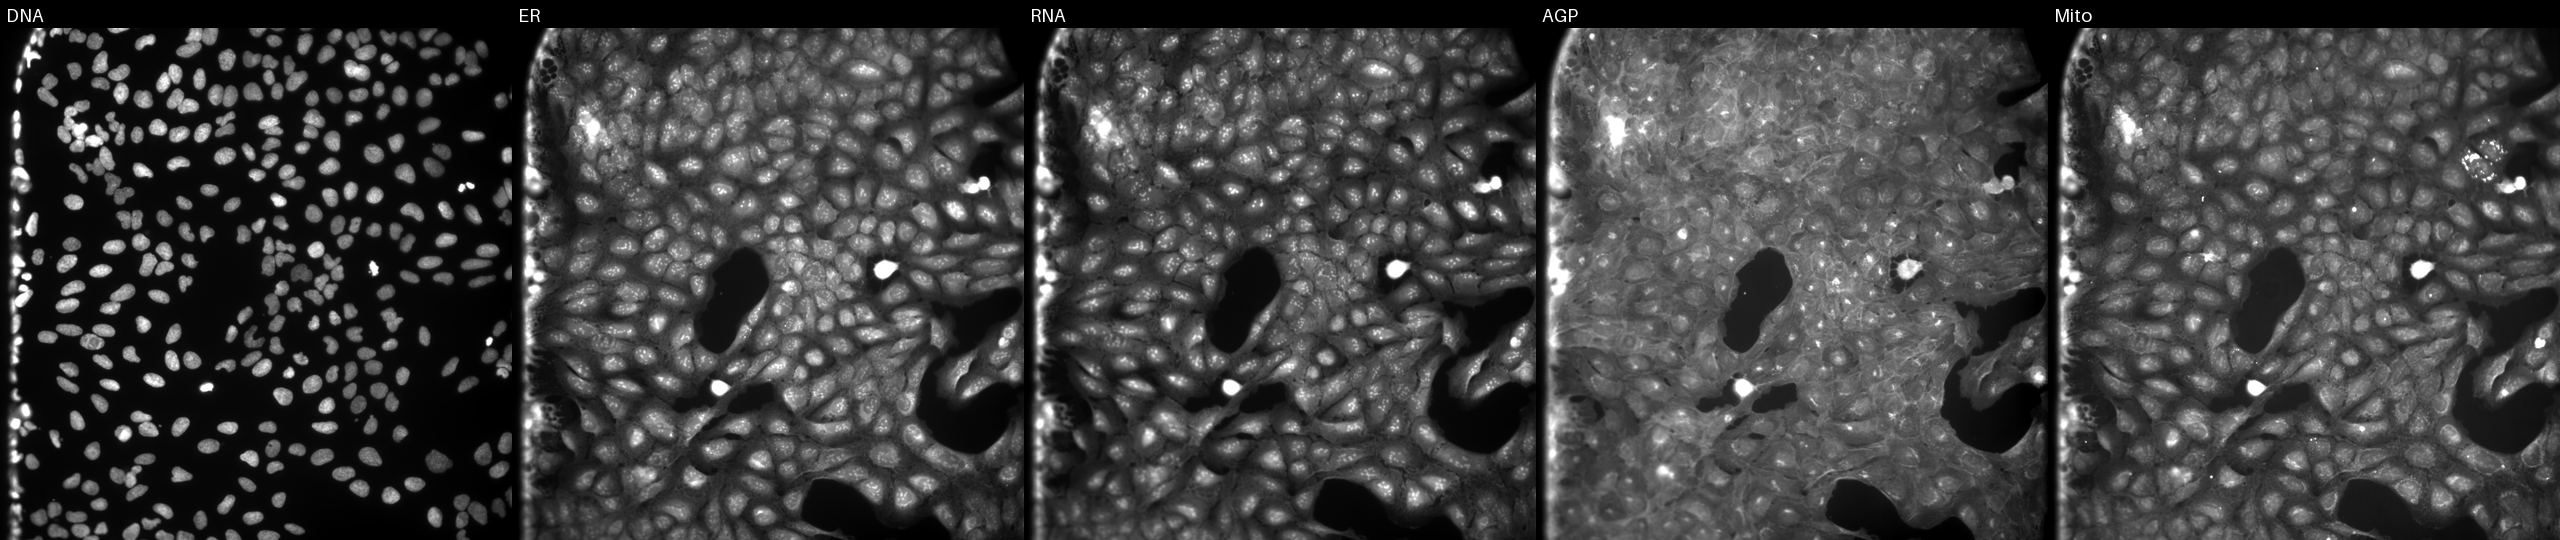
U2OS cells, Cell Painting assay, perturbed with a small-molecule compound [SMILES: Cc1ccc2nsnc2c1NC(=O)Cc1ccc(Cl)cc1]. Panels show, left to right, Hoechst 33342, concanavalin A, SYTO 14, phalloidin and WGA, MitoTracker. Each panel is percentile-stretched 16-bit fluorescence. Source 9, plate GR00003382, well U05.